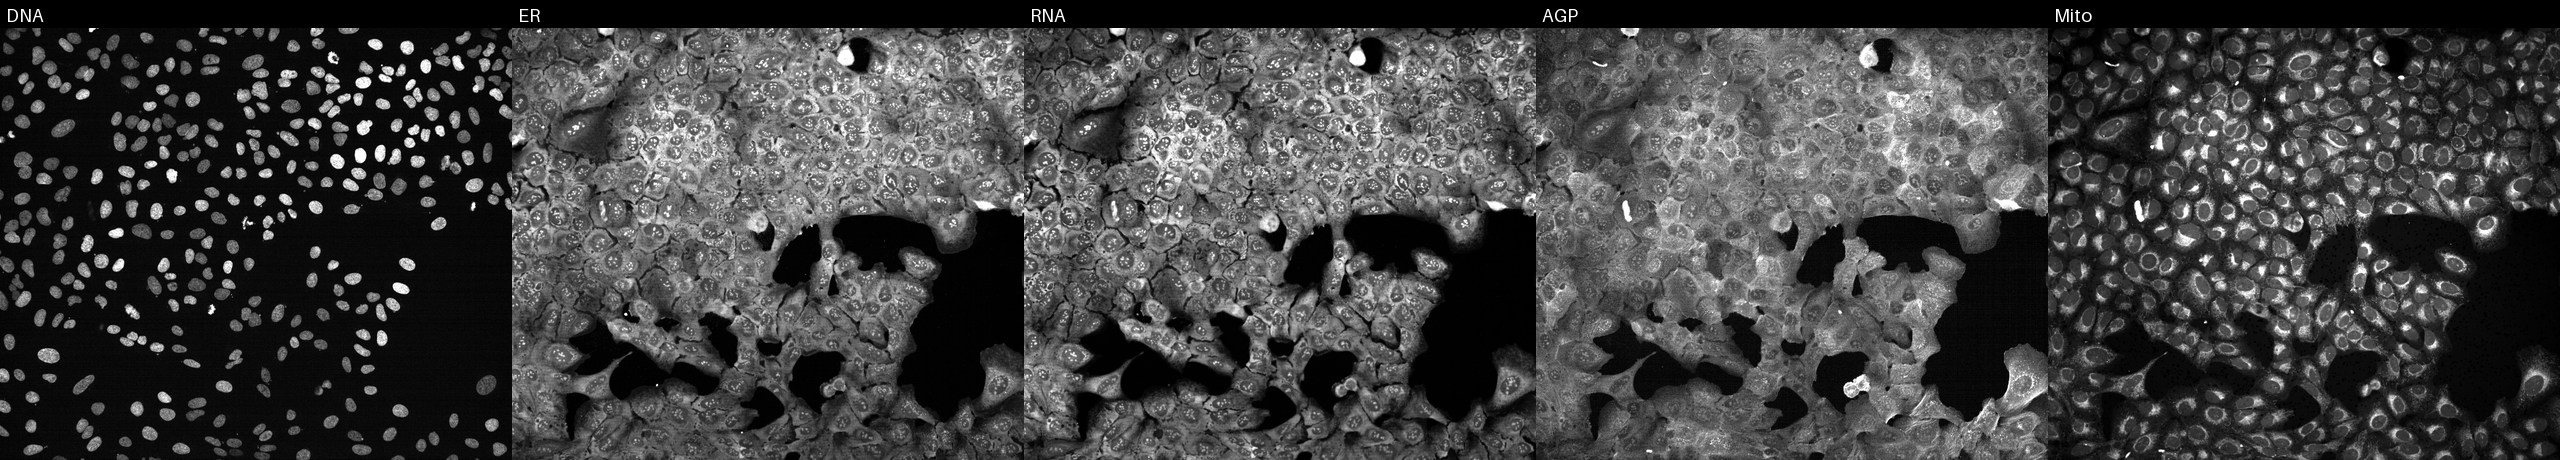
Five-channel Cell Painting image of U2OS cells following CRISPR knockout of SGMS1 (JUMP id JCP2022_806309). Channels (left→right): DNA, ER, RNA, AGP, and Mito. Source 13, plate CP-CC9-R2-01, well N07.